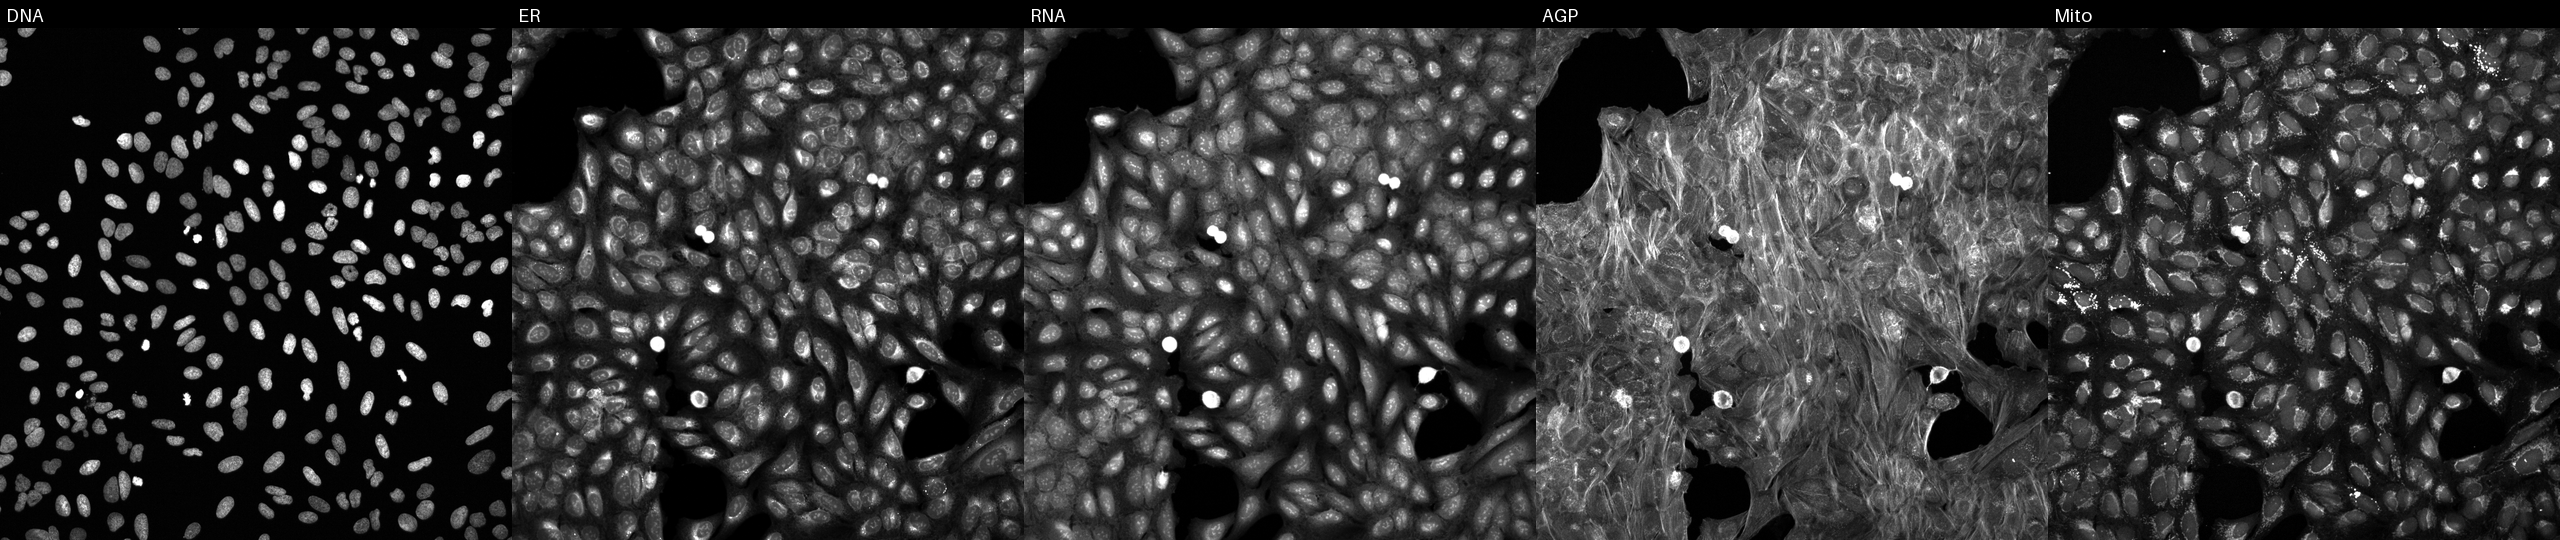
JUMP Cell Painting — TARGET2 plate. U2OS cells treated with DMSO vehicle only (negative control). The five panels, left to right, show DNA (nuclei); ER (endoplasmic reticulum); RNA (nucleoli and cytoplasmic RNA); AGP (actin cytoskeleton, Golgi, and plasma membrane); Mito (mitochondria). Source 6, plate 110000294901, well K24.